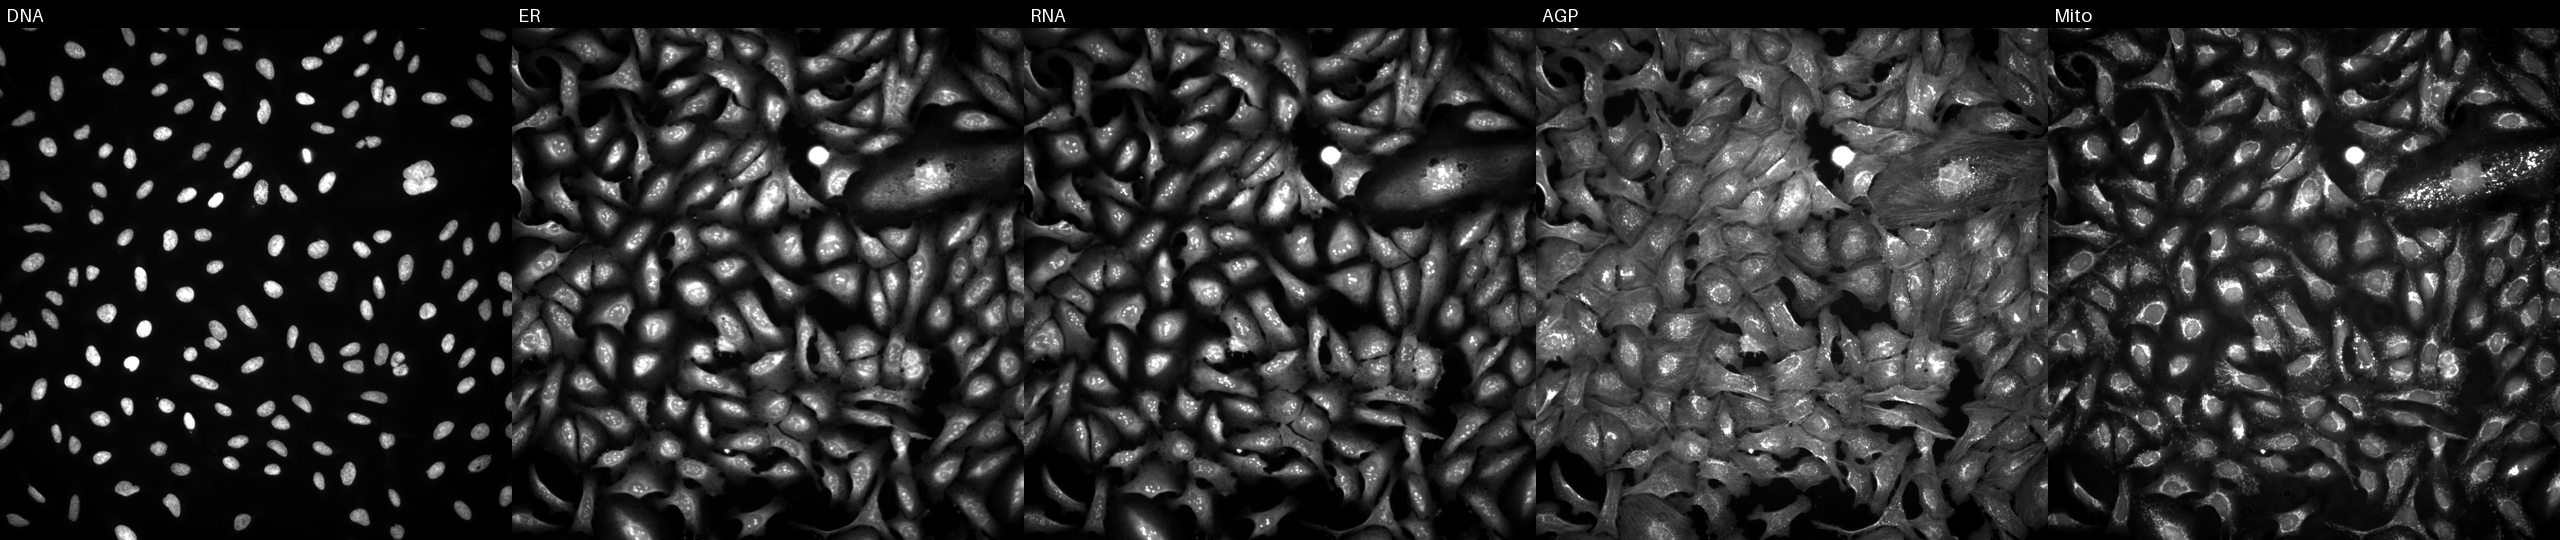
Channels (left→right): DNA, ER, RNA, AGP, and Mito. U2OS osteosarcoma cells transduced with an ORF construct for PIK3CD (JUMP id JCP2022_901127). Cell Painting assay, JUMP-CP dataset. Source 4, plate BR00123945, well L14.